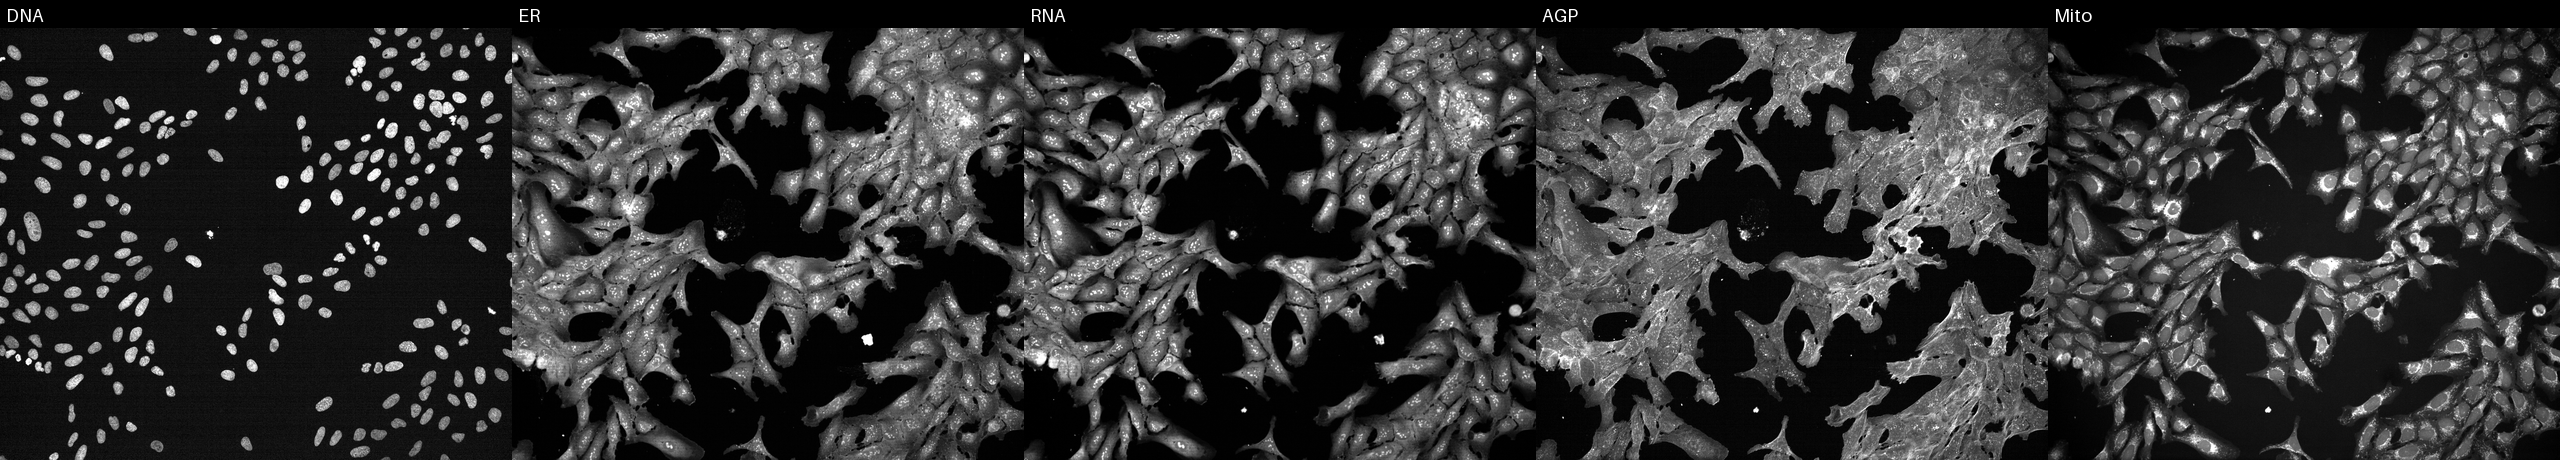
Five-channel Cell Painting image of U2OS cells perturbed with a small-molecule compound (InChIKey XDJCLCLBSGGNKS-UHFFFAOYSA-N) [SMILES: c1cc(OCCN2CCCCC2)cc(-c2[nH]nc3ccc(-c4nc[nH]n4)cc23)c1]. From left to right: Hoechst 33342, concanavalin A, SYTO 14, phalloidin and WGA, MitoTracker.